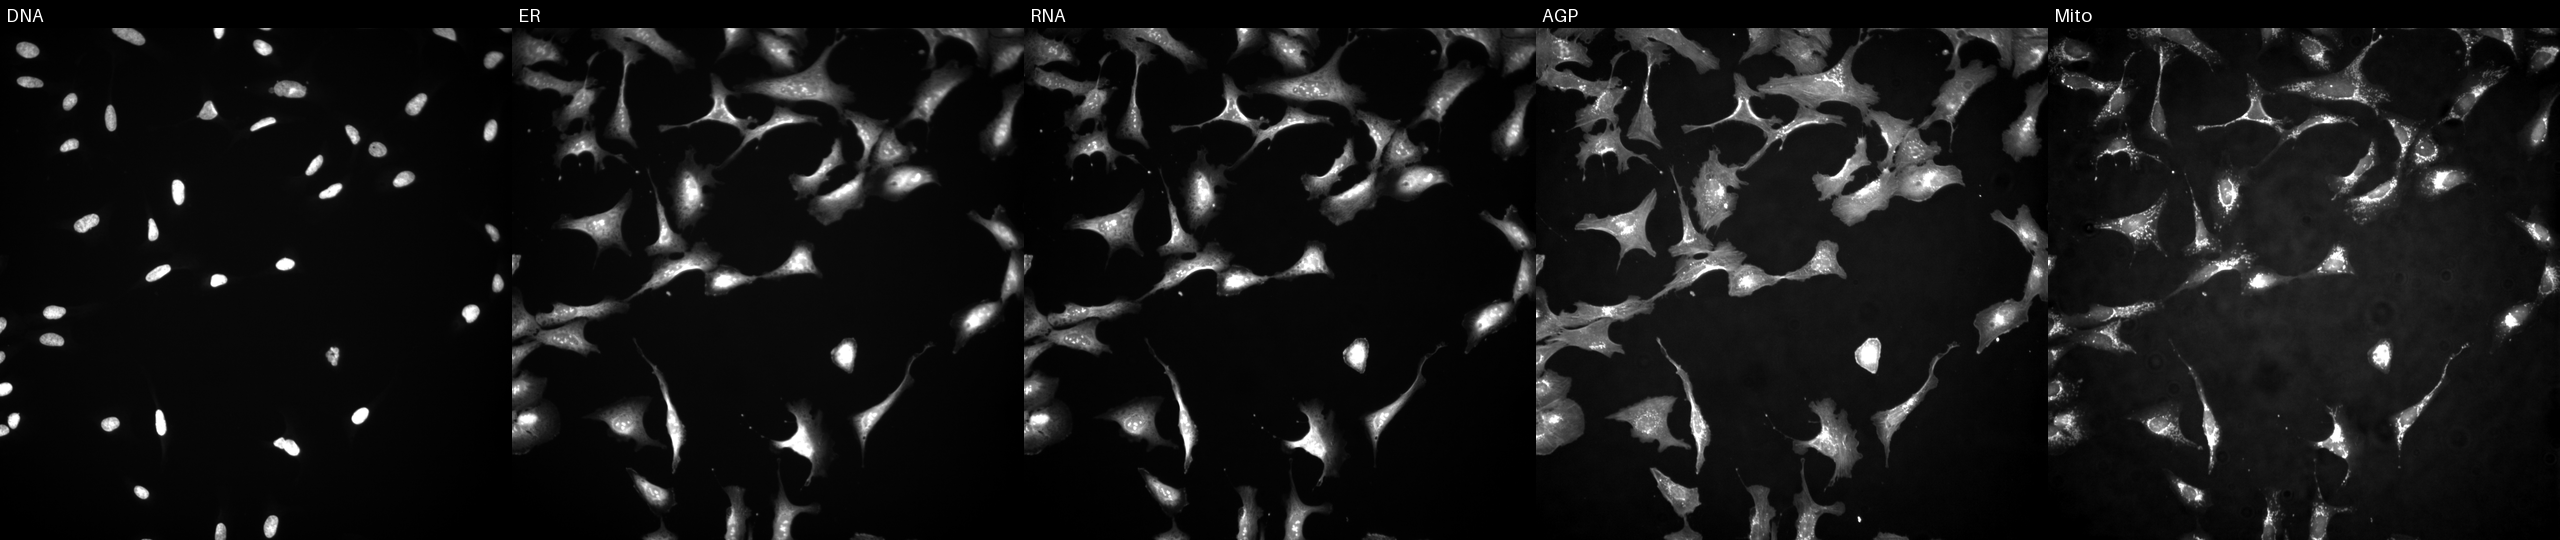
High-content fluorescence microscopy (Cell Painting). Cell line: U2OS. Perturbation: transduced with an ORF construct for HDAC6. From left to right: DNA, ER, RNA, AGP, and Mito.